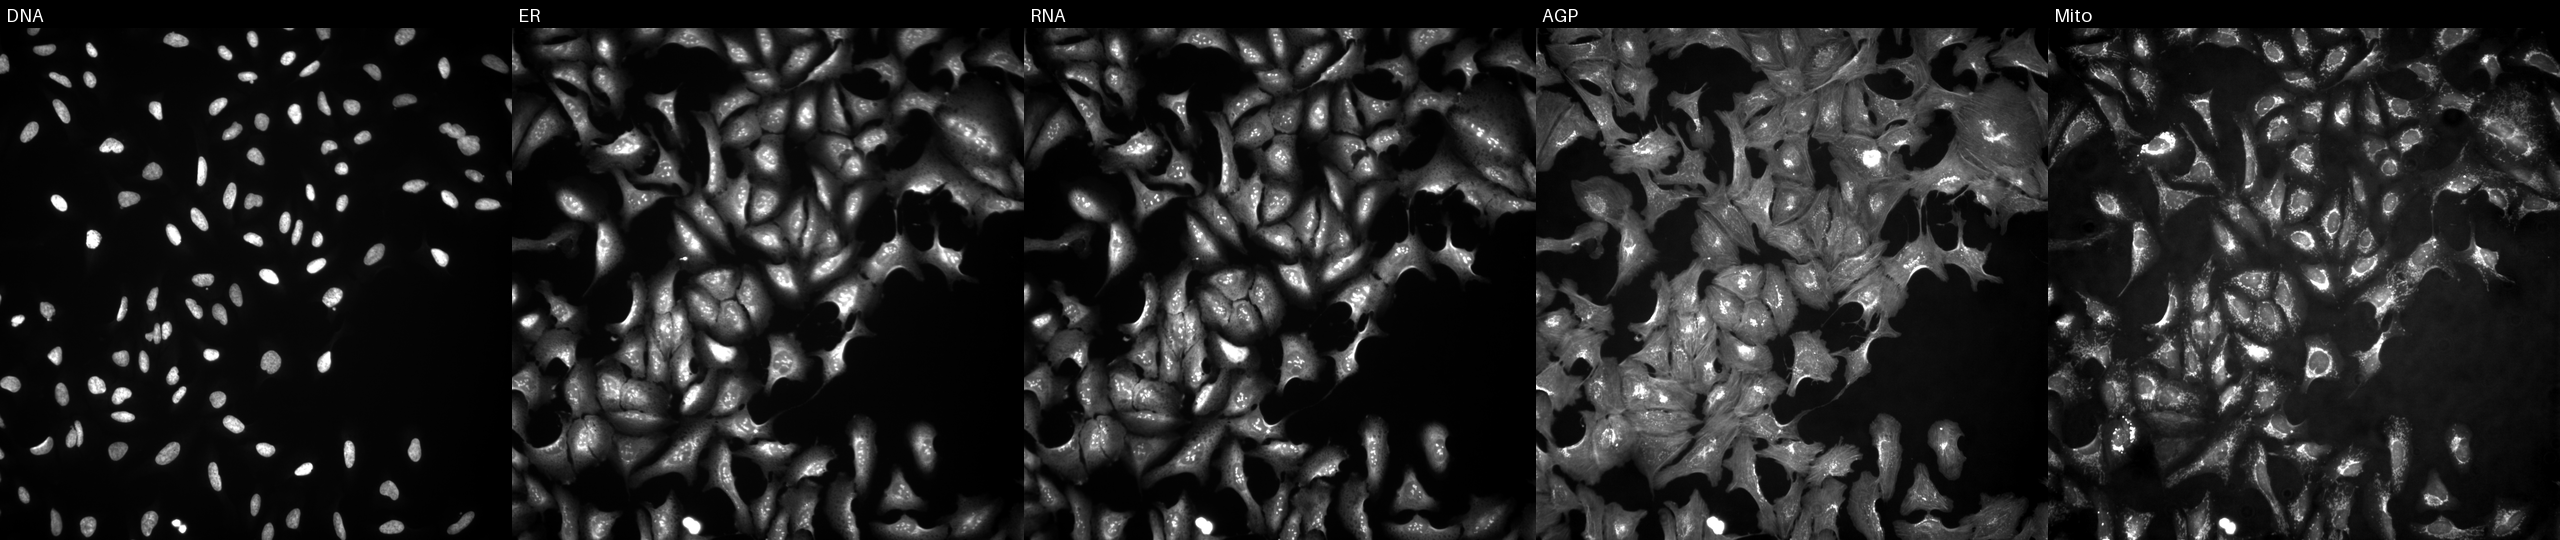
JUMP Cell Painting — ORF plate. U2OS cells overexpressing RPS6 via ORF transduction (JUMP id JCP2022_906458). The five panels, left to right, show DNA, ER, RNA, AGP, and Mito.